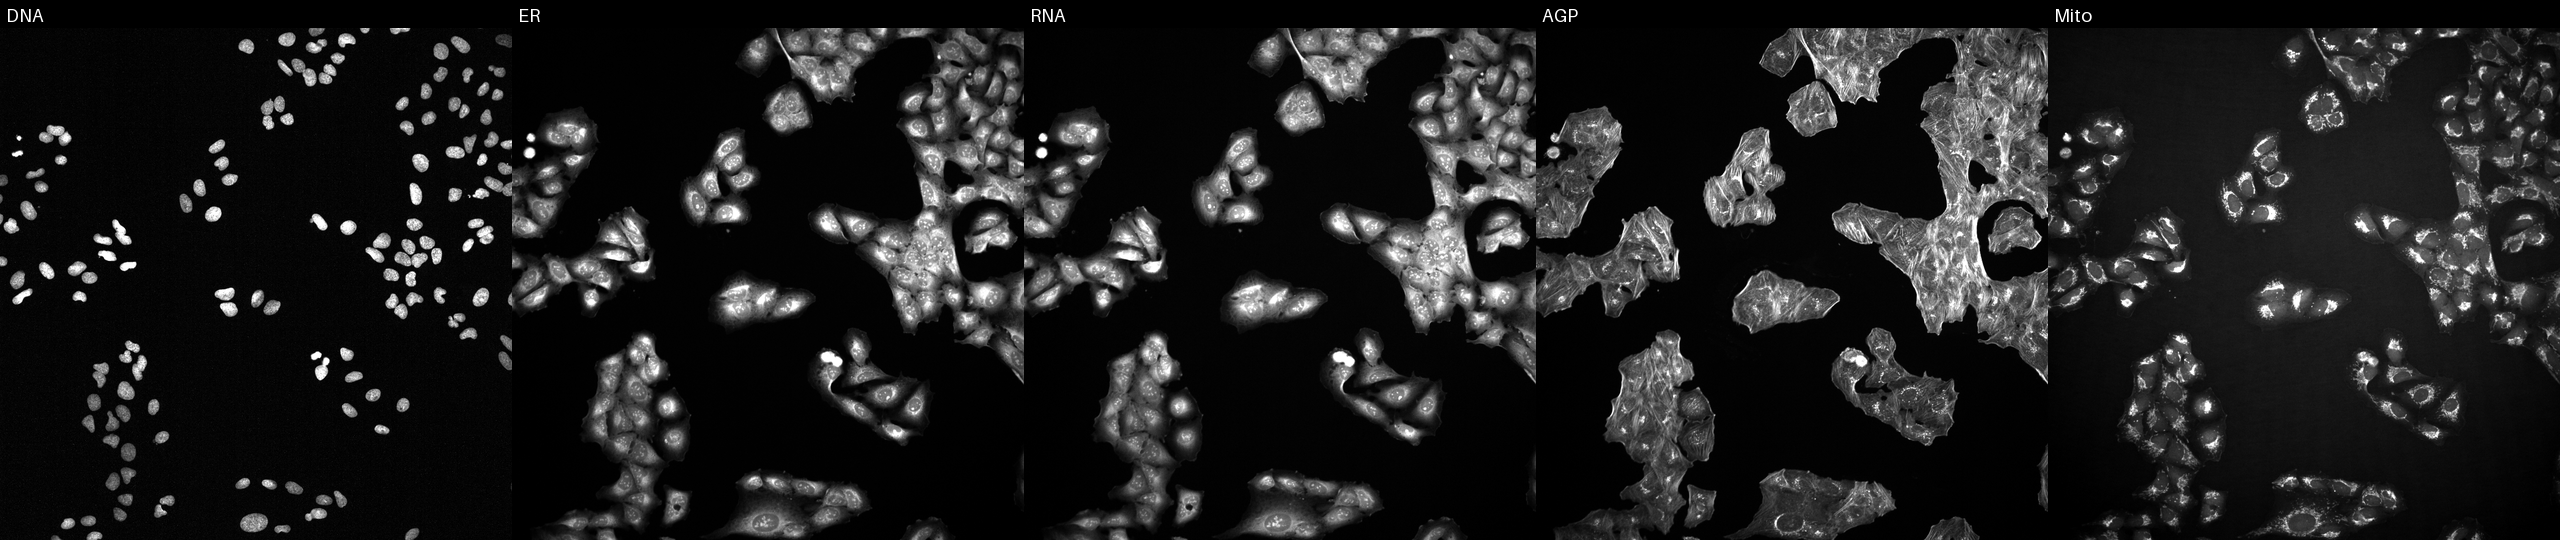
Channels (left→right): DNA (nuclei); ER (endoplasmic reticulum); RNA (nucleoli and cytoplasmic RNA); AGP (actin cytoskeleton, Golgi, and plasma membrane); Mito (mitochondria). U2OS osteosarcoma cells treated with NVS-PAK1-1 (positive-control compound) (JUMP id JCP2022_064022). Cell Painting assay, JUMP-CP dataset.